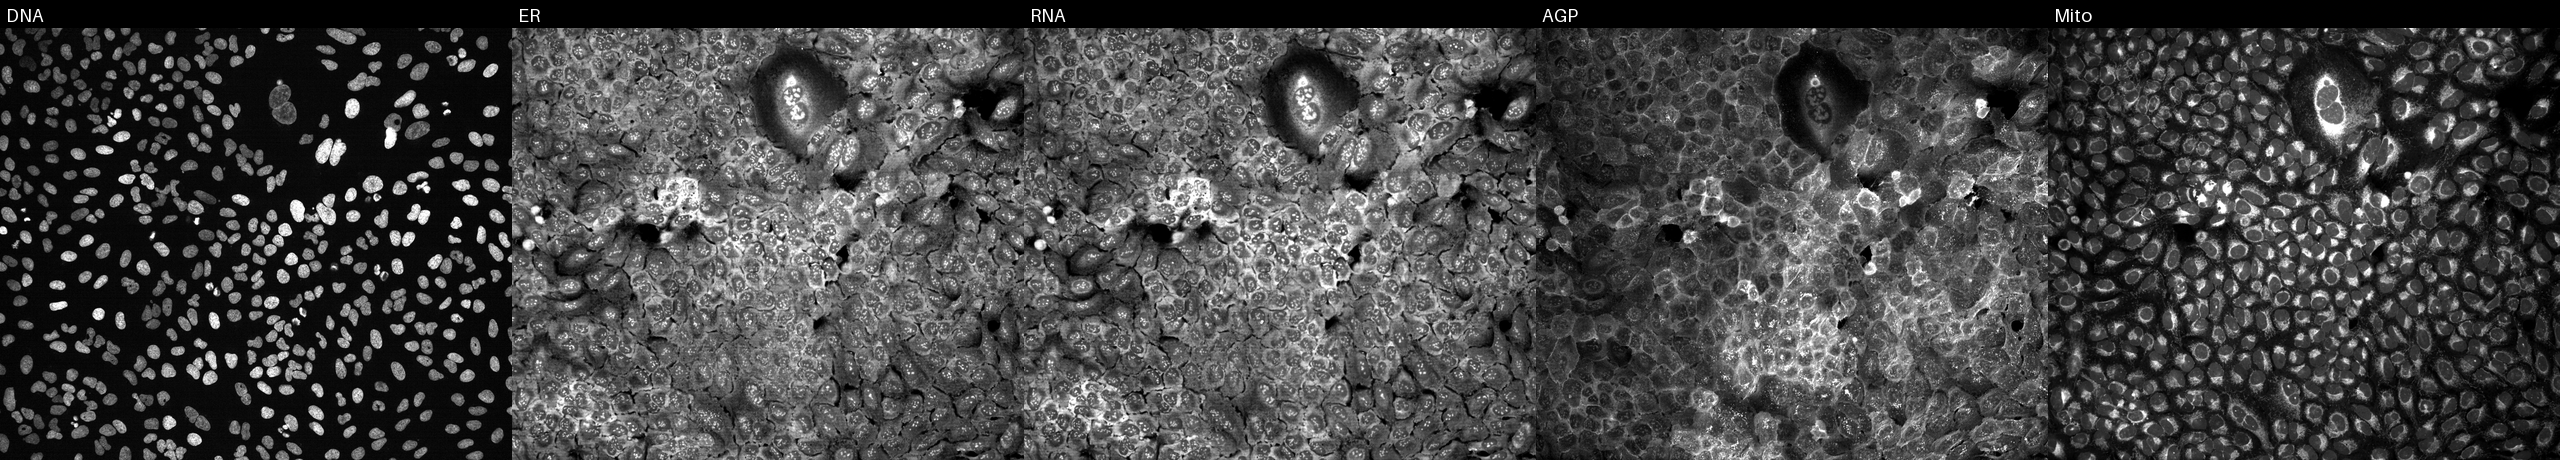
JUMP Cell Painting — CRISPR plate. U2OS cells CRISPR-edited to disrupt ADAM21 (JUMP id JCP2022_800174). From left to right: DNA, ER, RNA, AGP, and Mito. Source 13, plate CP-CC9-R6-19, well E19.